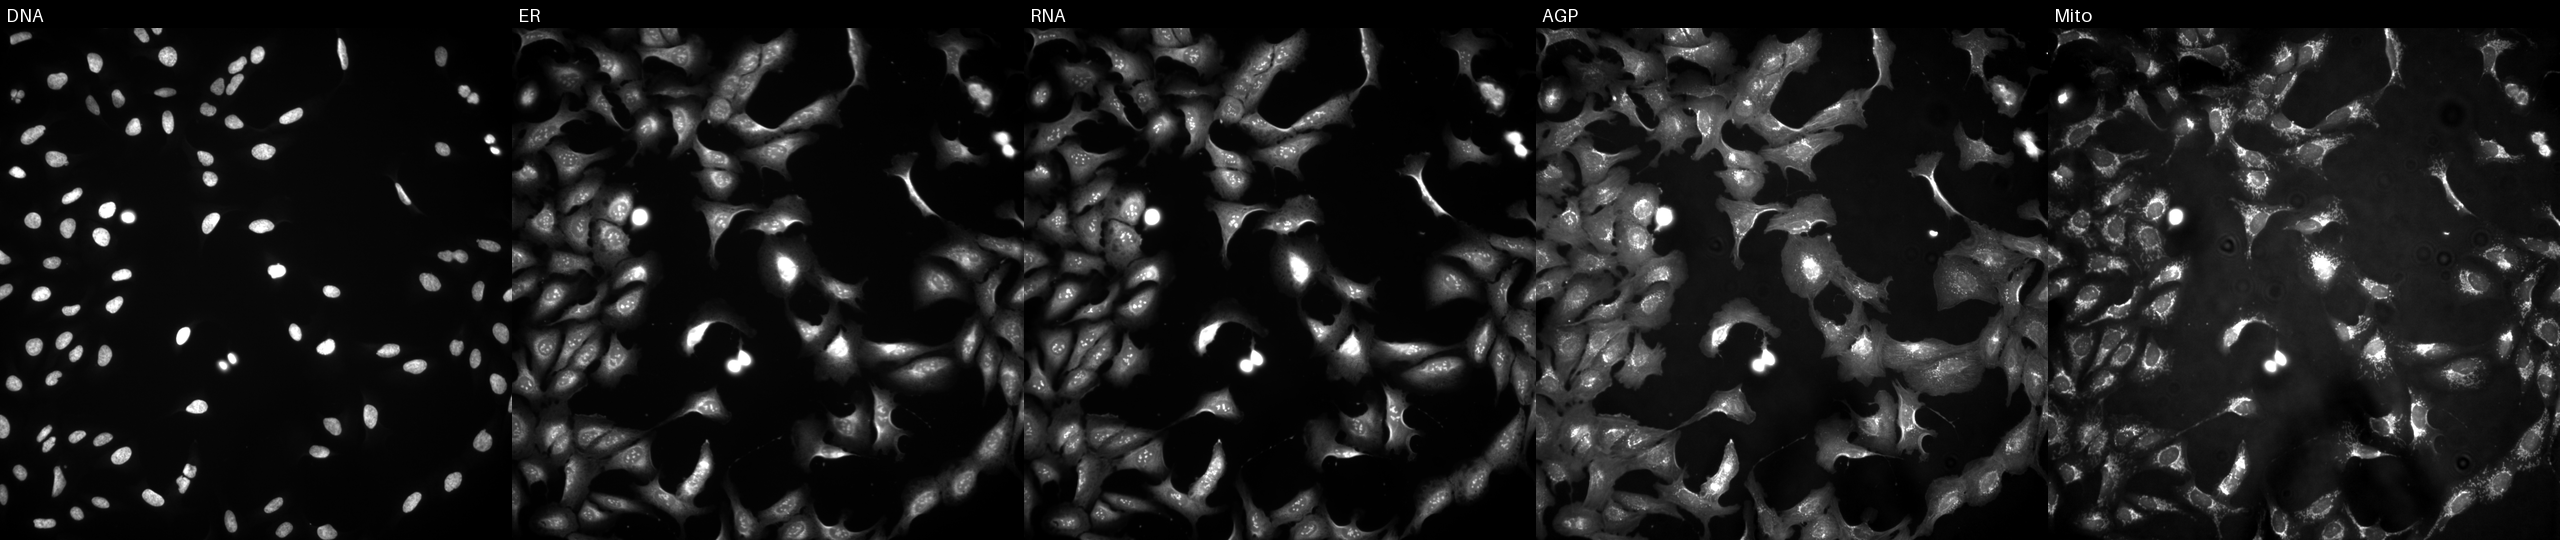
JUMP Cell Painting — ORF plate. U2OS cells transduced with an ORF construct for PDE6B. The five panels, left to right, show DNA, ER, RNA, AGP, and Mito.